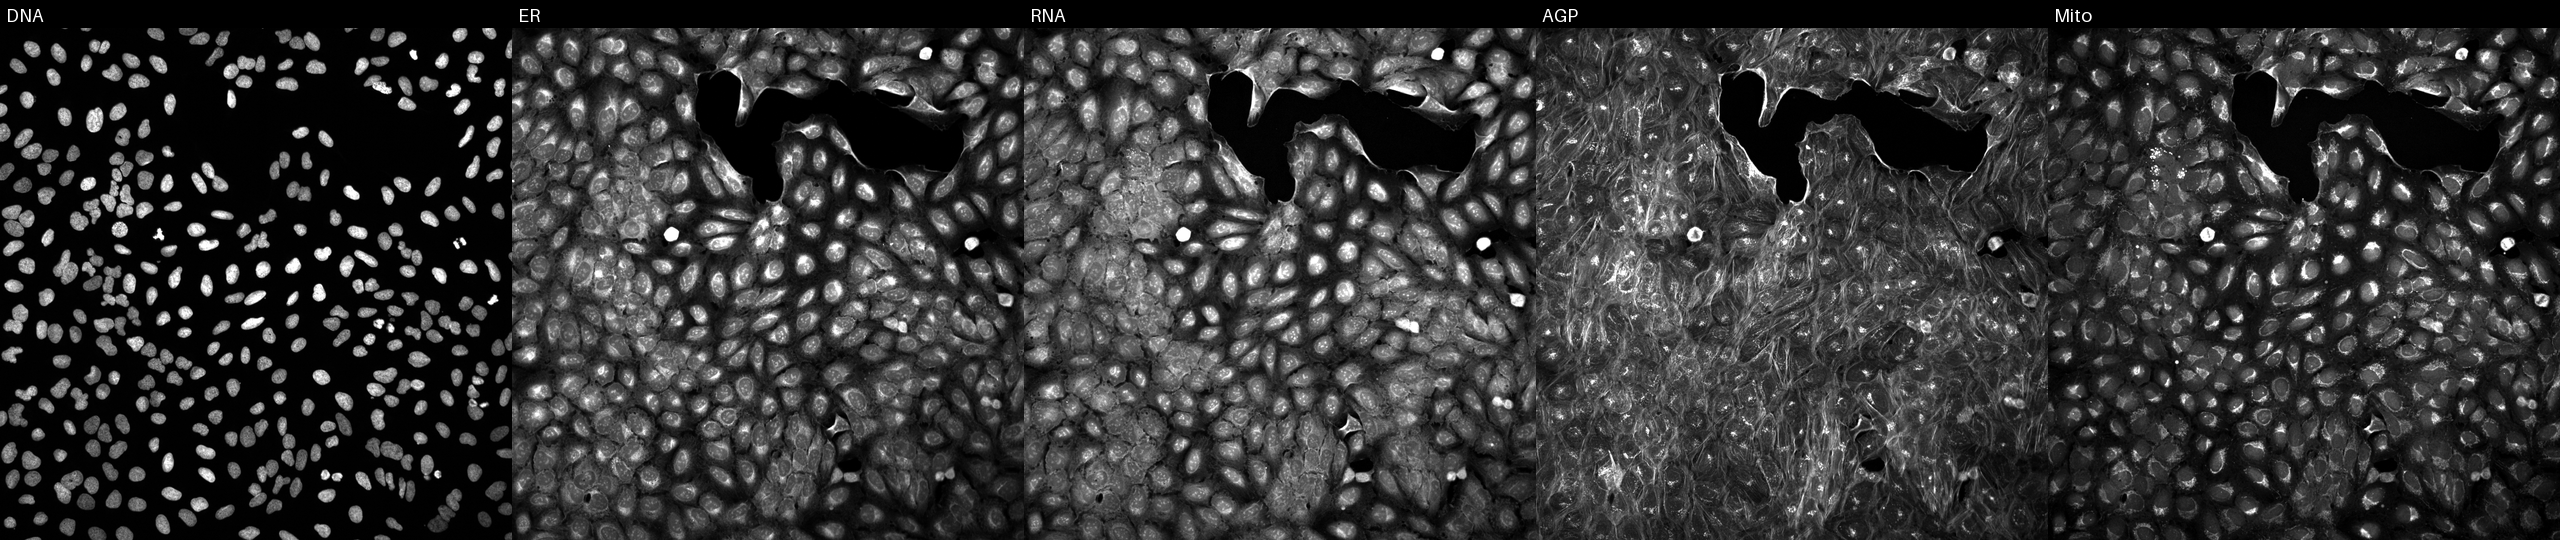
High-content fluorescence microscopy (Cell Painting). Cell line: U2OS. Perturbation: treated with DMSO vehicle only (negative control). Channels (left→right): DNA (nuclei); ER (endoplasmic reticulum); RNA (nucleoli and cytoplasmic RNA); AGP (actin cytoskeleton, Golgi, and plasma membrane); Mito (mitochondria).